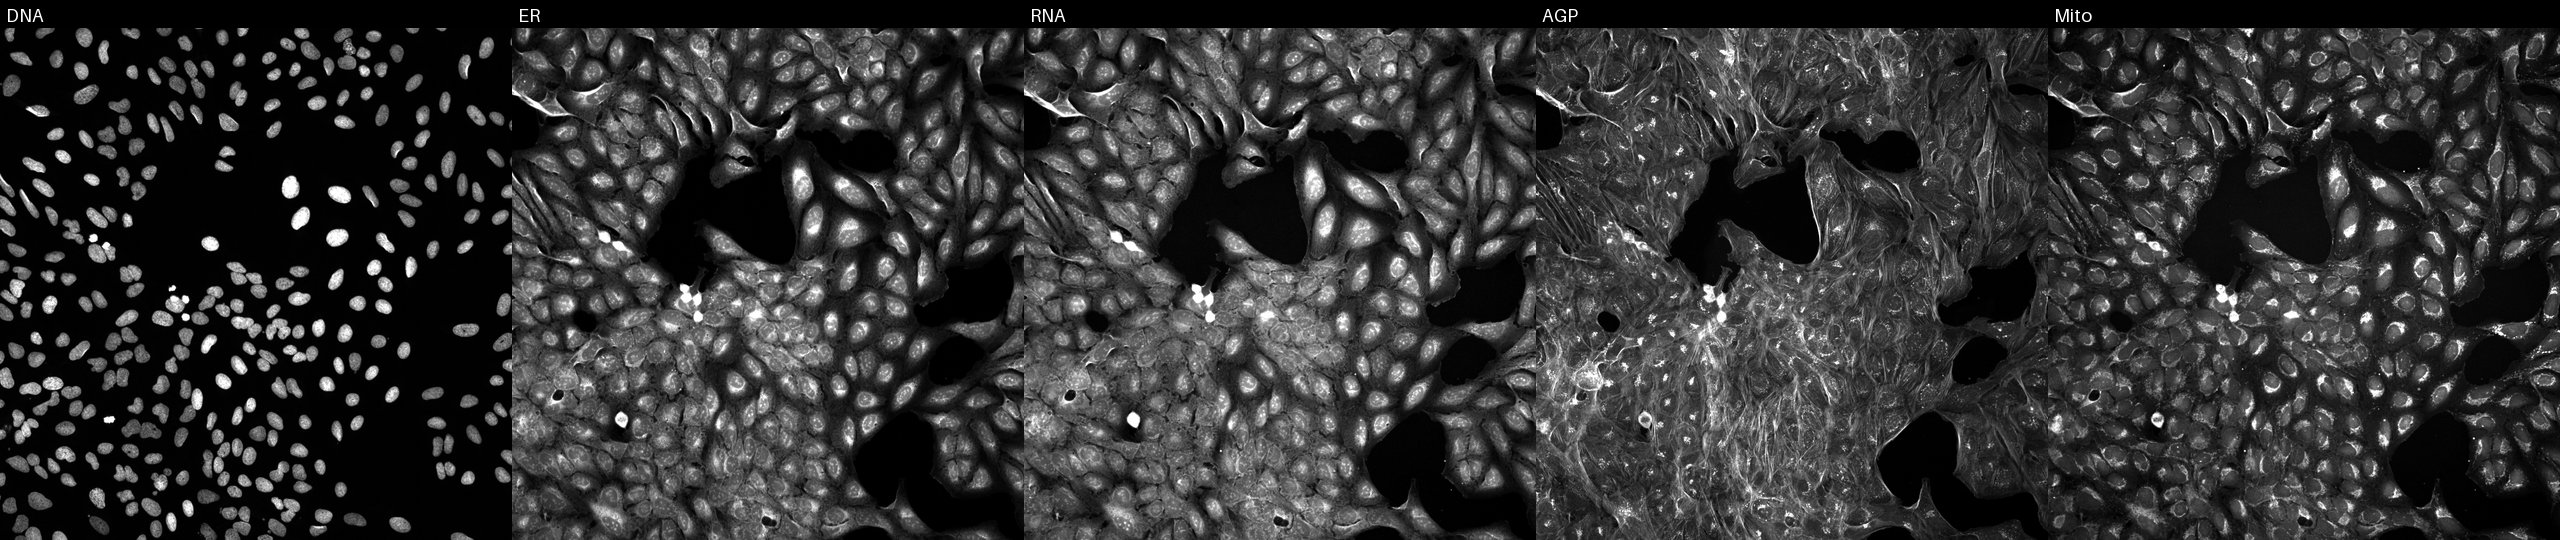
JUMP Cell Painting — TARGET2 plate. U2OS cells treated with a small-molecule compound (InChIKey YMDXSGBNCBQYGC-UHFFFAOYSA-N). From left to right: DNA, ER, RNA, AGP, and Mito. Source 5, plate ACPJUM051, well C24.